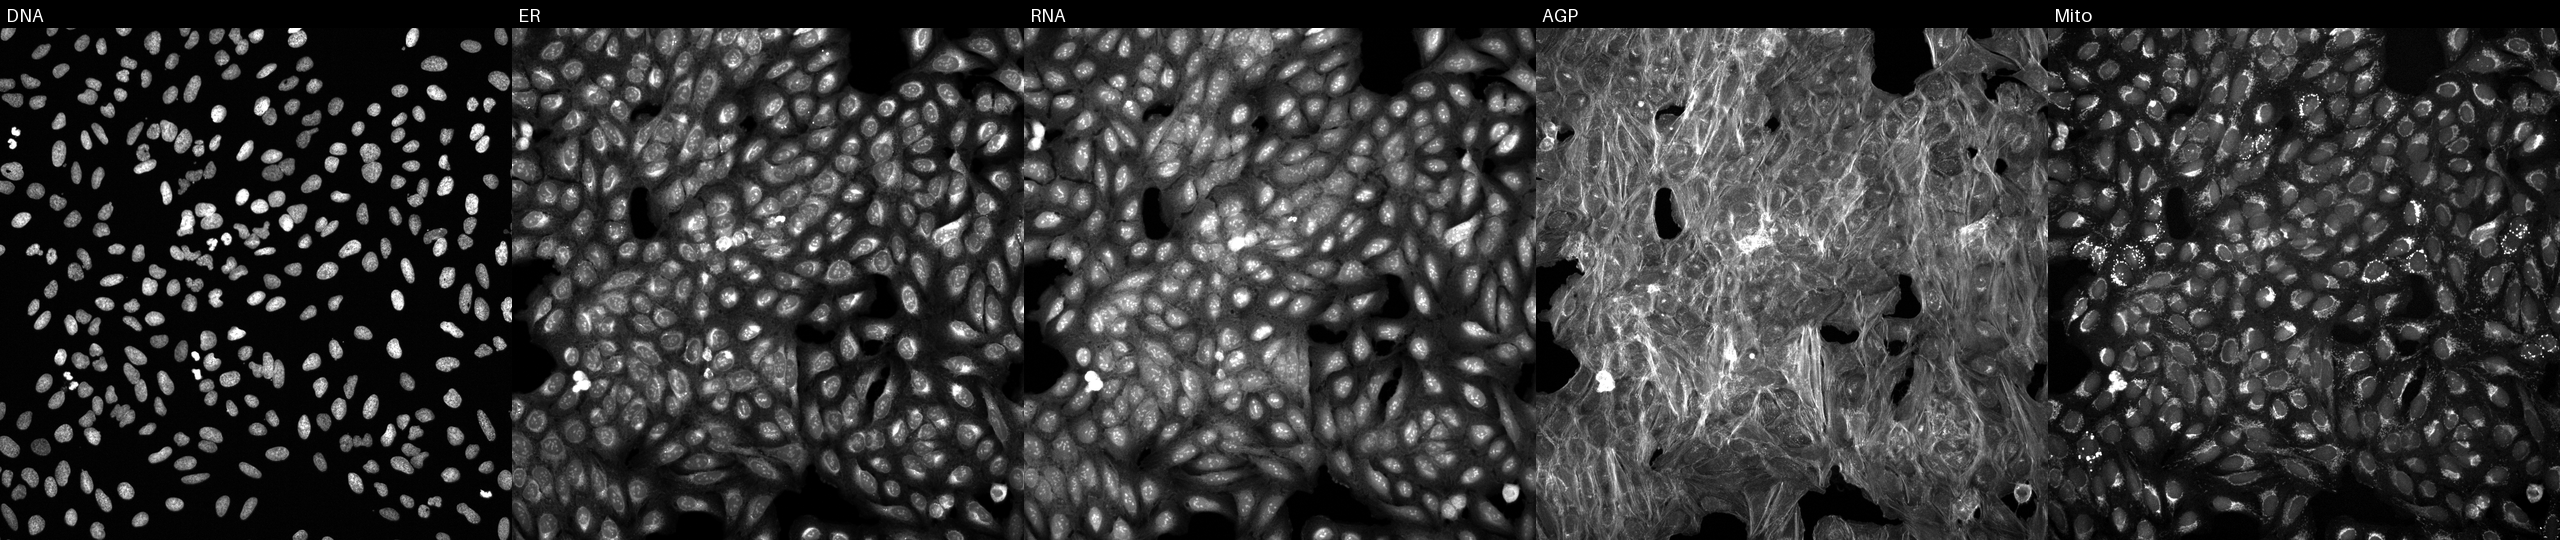
High-content fluorescence microscopy (Cell Painting). Cell line: U2OS. Perturbation: perturbed with a small-molecule compound (InChIKey ODUOJXZPIYUATO-UHFFFAOYSA-N). Panels show, left to right, Hoechst 33342, concanavalin A, SYTO 14, phalloidin and WGA, MitoTracker.